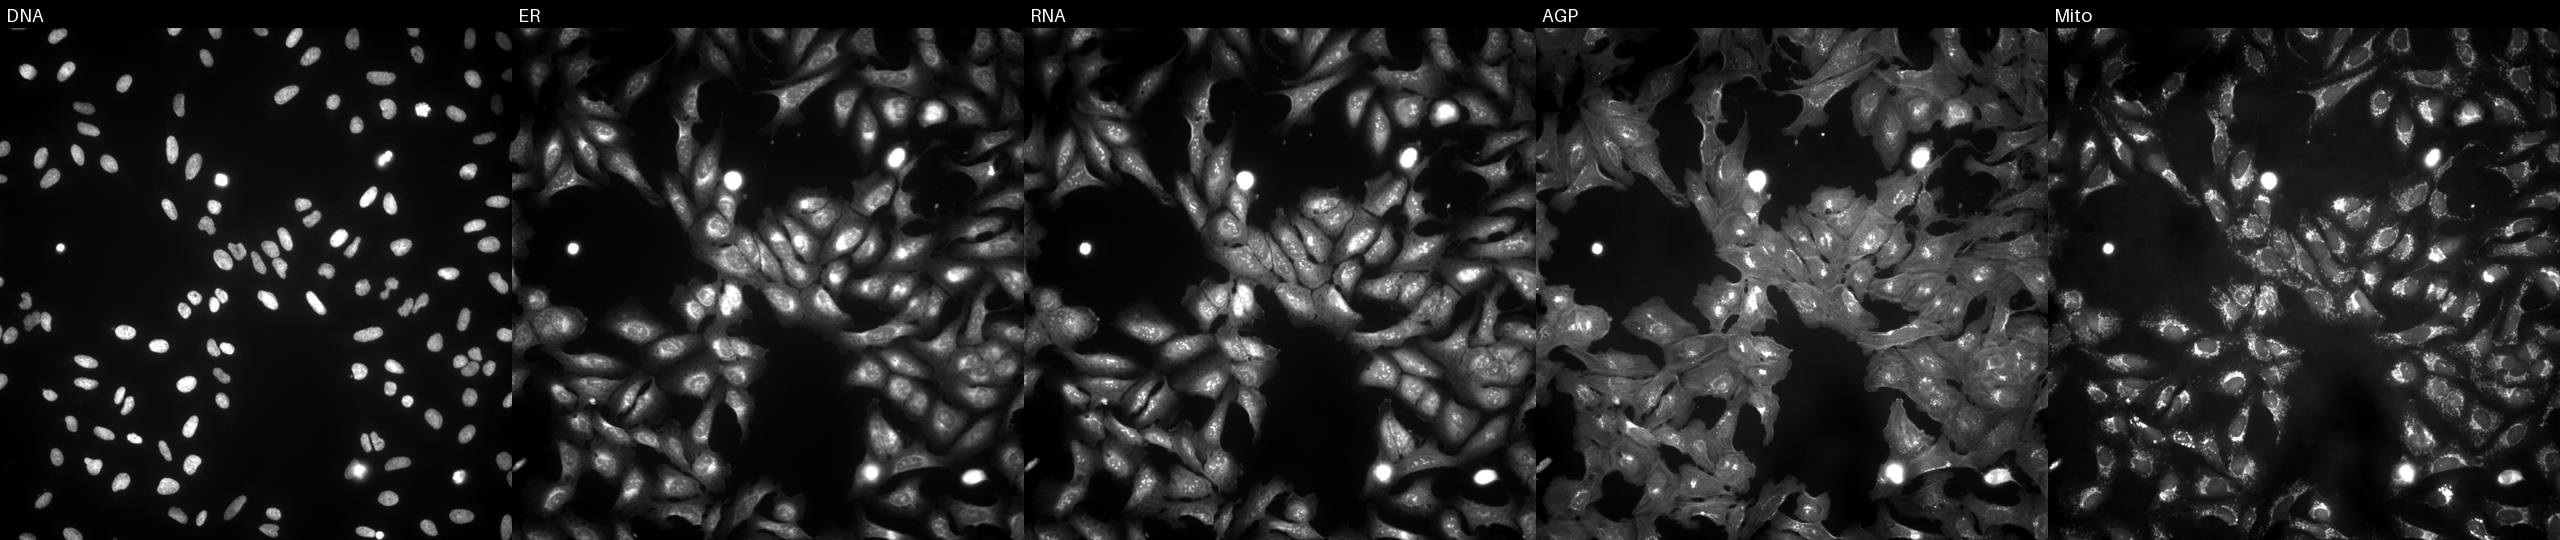
The five panels, left to right, show DNA (nuclei); ER (endoplasmic reticulum); RNA (nucleoli and cytoplasmic RNA); AGP (actin cytoskeleton, Golgi, and plasma membrane); Mito (mitochondria). U2OS osteosarcoma cells transduced with an ORF construct for RBM15B (JUMP id JCP2022_914787). Cell Painting assay, JUMP-CP dataset. Source 4, plate BR00123506, well M24.